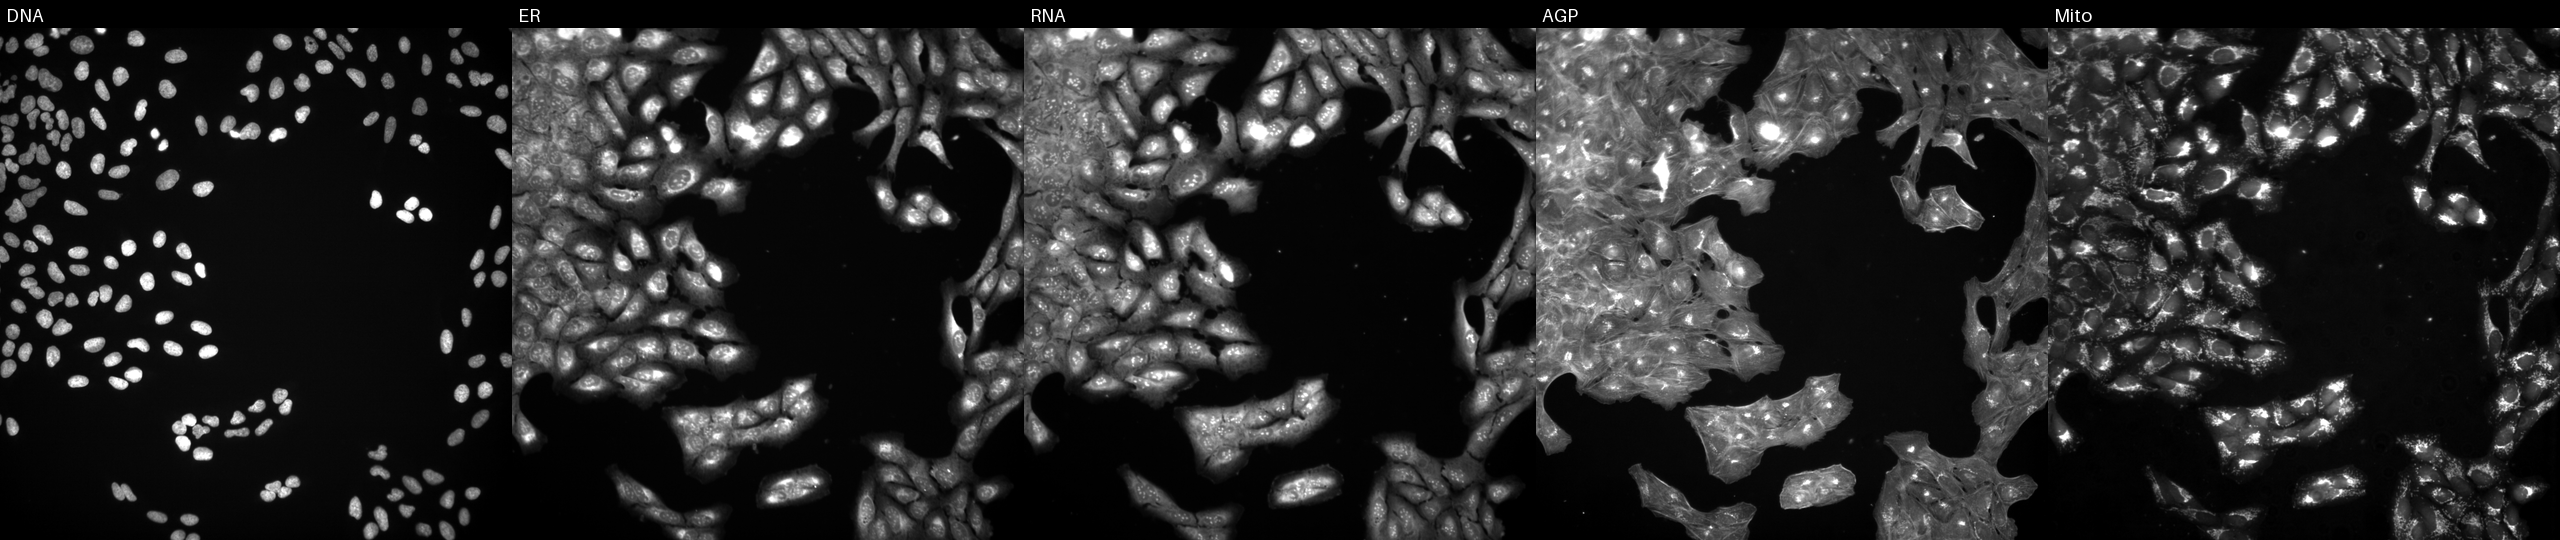
Channels (left→right): DNA, ER, RNA, AGP, and Mito. U2OS osteosarcoma cells in an empty control well (no perturbation). Cell Painting assay, JUMP-CP dataset.